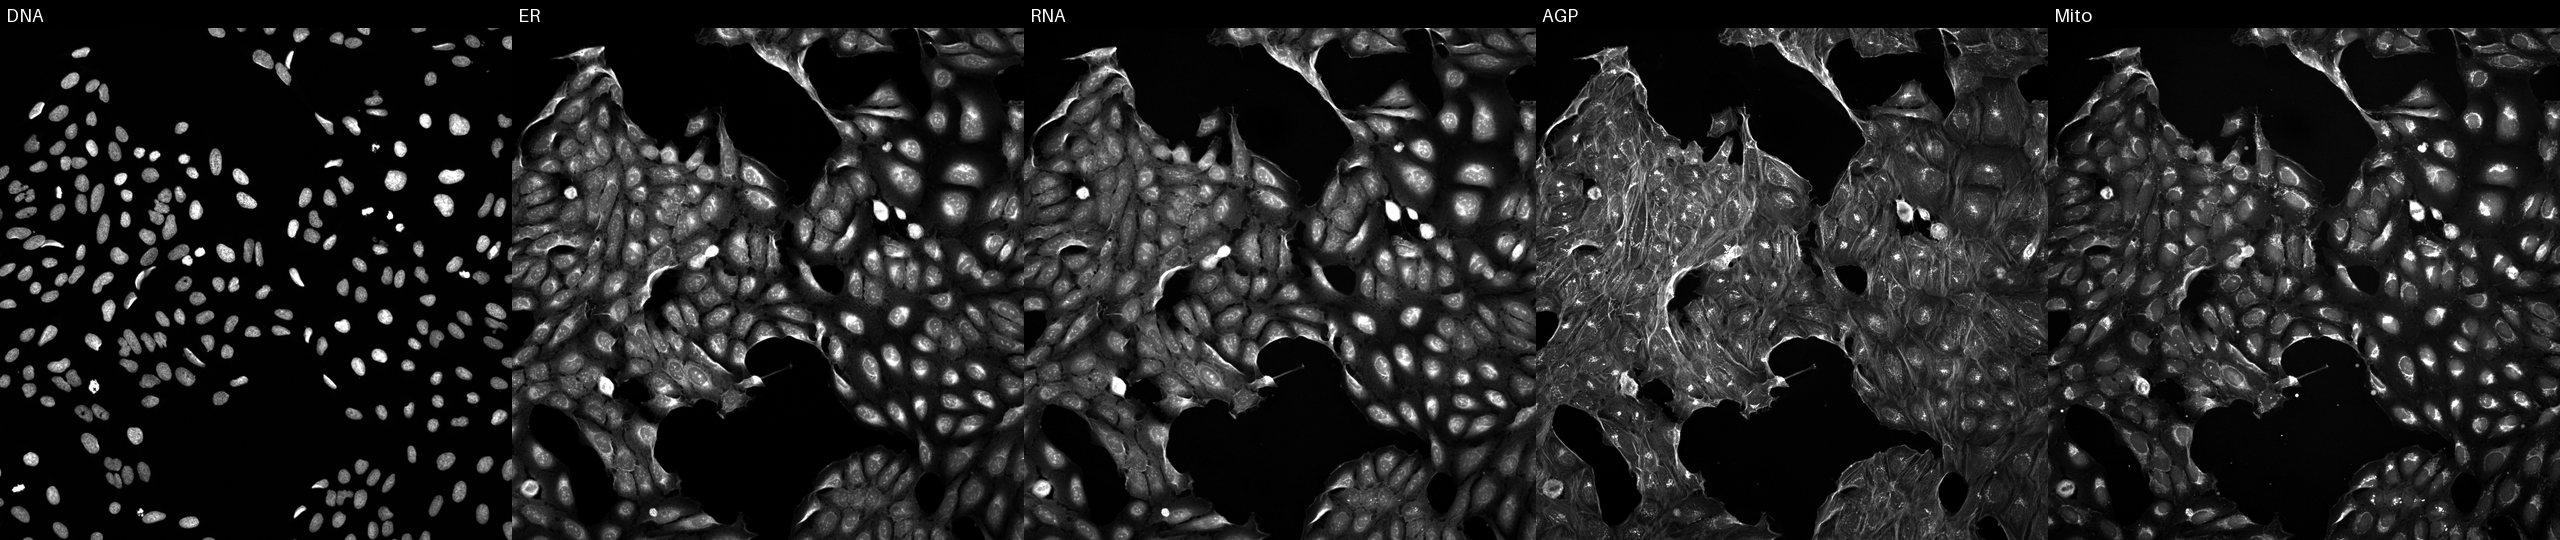
Five-channel Cell Painting image of U2OS cells treated with a small-molecule compound (InChIKey PDMUULPVBYQBBK-UHFFFAOYSA-N). Panels show, left to right, DNA, ER, RNA, AGP, and Mito. Source 5, plate ACPJUM051, well B07.